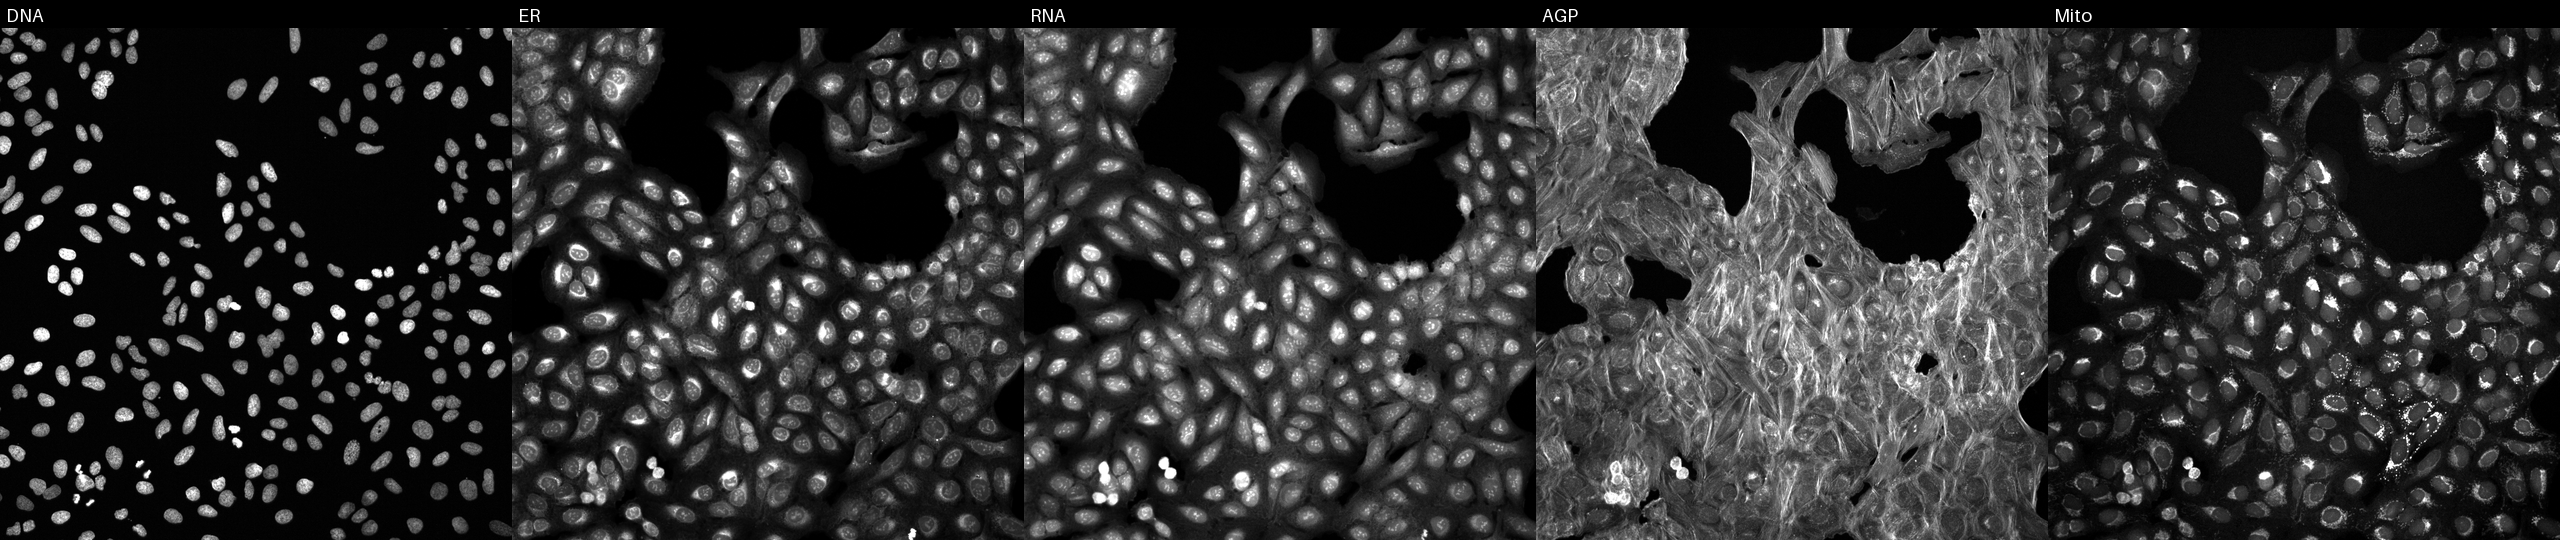
U2OS cells, Cell Painting assay, exposed to DMSO alone as a negative control (JUMP id JCP2022_033924). From left to right: Hoechst 33342, concanavalin A, SYTO 14, phalloidin and WGA, MitoTracker. Each panel is percentile-stretched 16-bit fluorescence. Source 6, plate 110000293093, well G04.